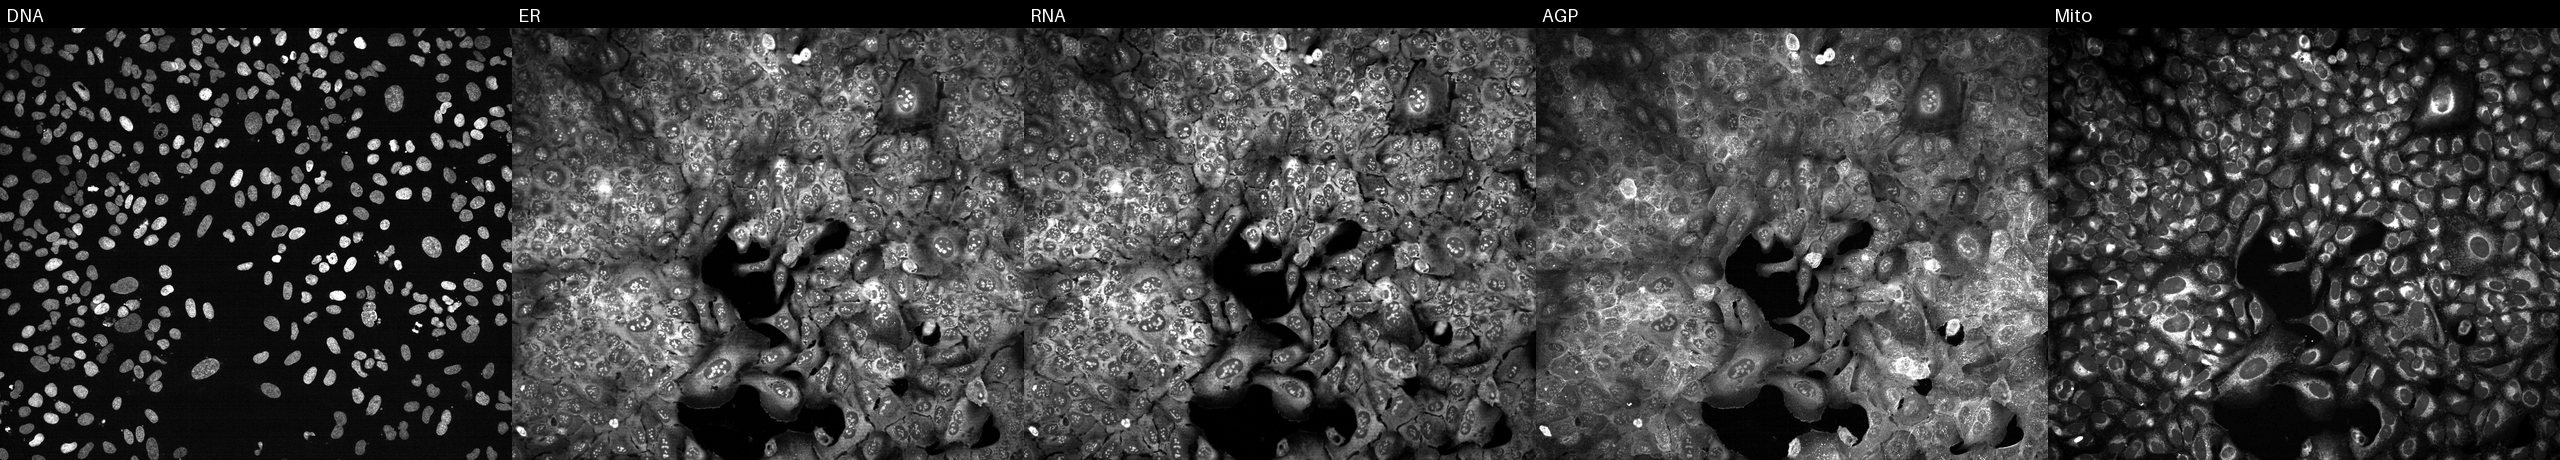
High-content fluorescence microscopy (Cell Painting). Cell line: U2OS. Perturbation: following CRISPR knockout of ATP5A1. Panels show, left to right, DNA (nuclei); ER (endoplasmic reticulum); RNA (nucleoli and cytoplasmic RNA); AGP (actin cytoskeleton, Golgi, and plasma membrane); Mito (mitochondria). Source 13, plate CP-CC9-R4-03, well O16.